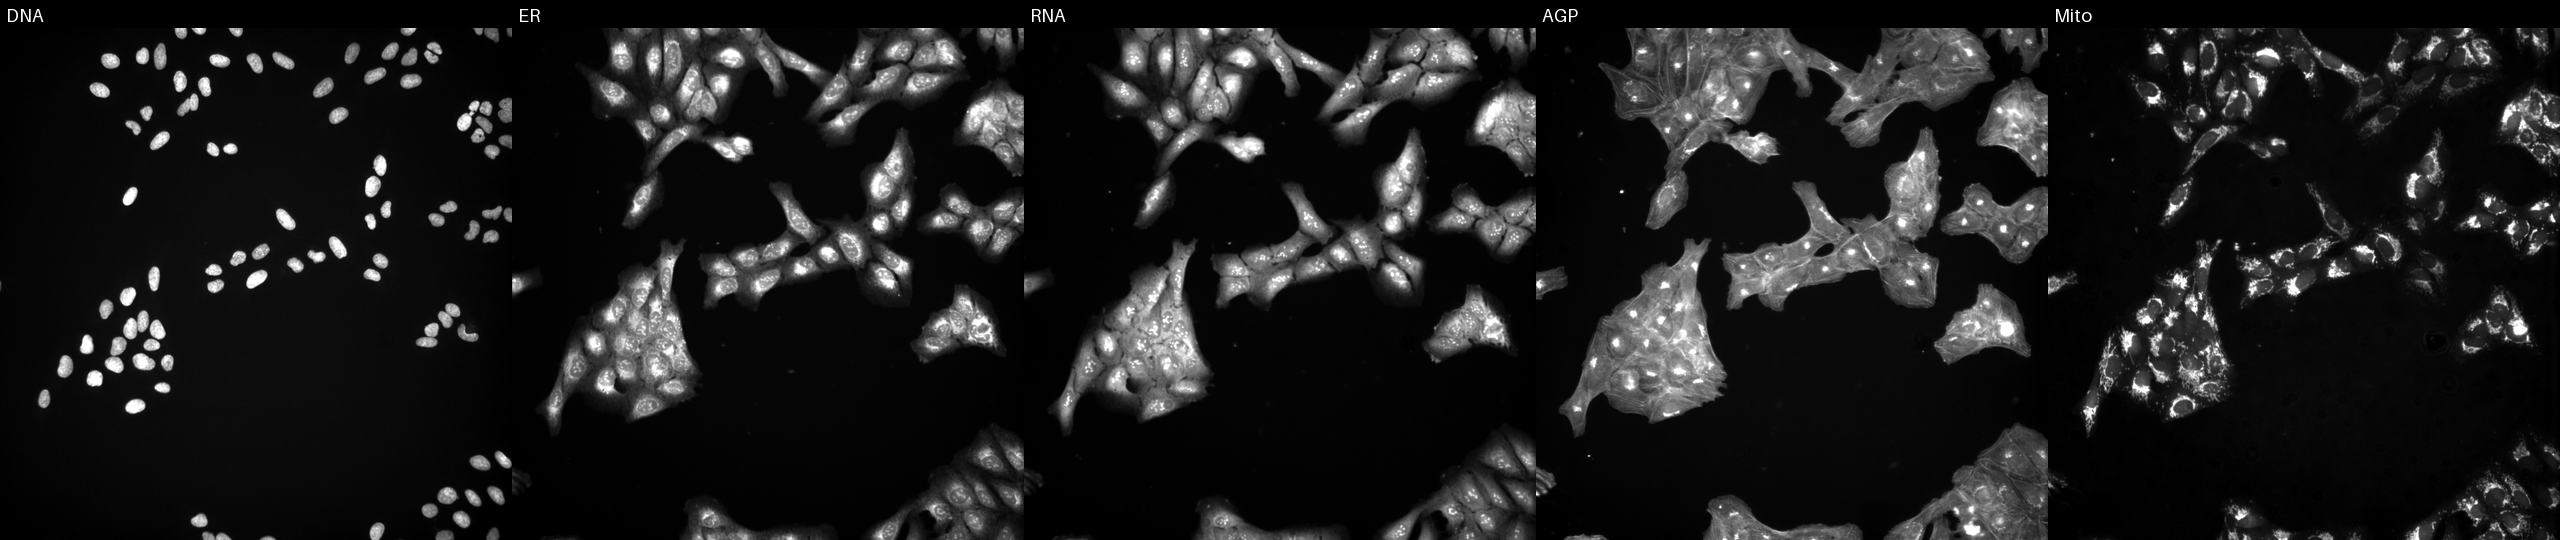
Five-channel Cell Painting image of U2OS cells exposed to a small-molecule compound [SMILES: O=C1NCN(c2ccccc2)C12CCN(CC1COc3ccccc3O1)CC2] (JUMP id JCP2022_042354). Channels (left→right): DNA (nuclei); ER (endoplasmic reticulum); RNA (nucleoli and cytoplasmic RNA); AGP (actin cytoskeleton, Golgi, and plasma membrane); Mito (mitochondria).